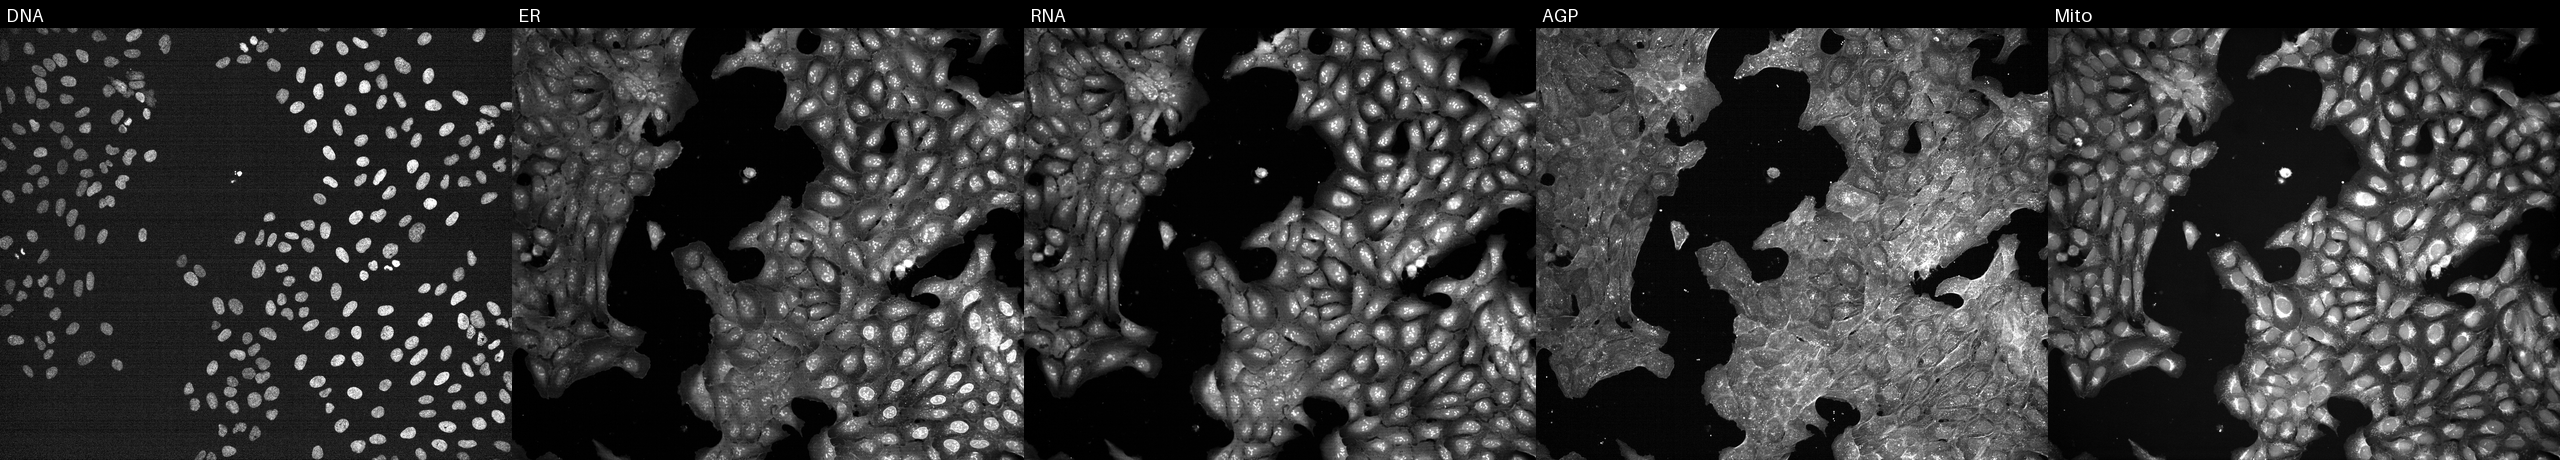
High-content fluorescence microscopy (Cell Painting). Cell line: U2OS. Perturbation: exposed to a small-molecule compound (InChIKey MJVAVZPDRWSRRC-UHFFFAOYSA-N) (JUMP id JCP2022_054618). The five panels, left to right, show DNA (nuclei); ER (endoplasmic reticulum); RNA (nucleoli and cytoplasmic RNA); AGP (actin cytoskeleton, Golgi, and plasma membrane); Mito (mitochondria). Source 7, plate CP1-SC1-25, well H05.